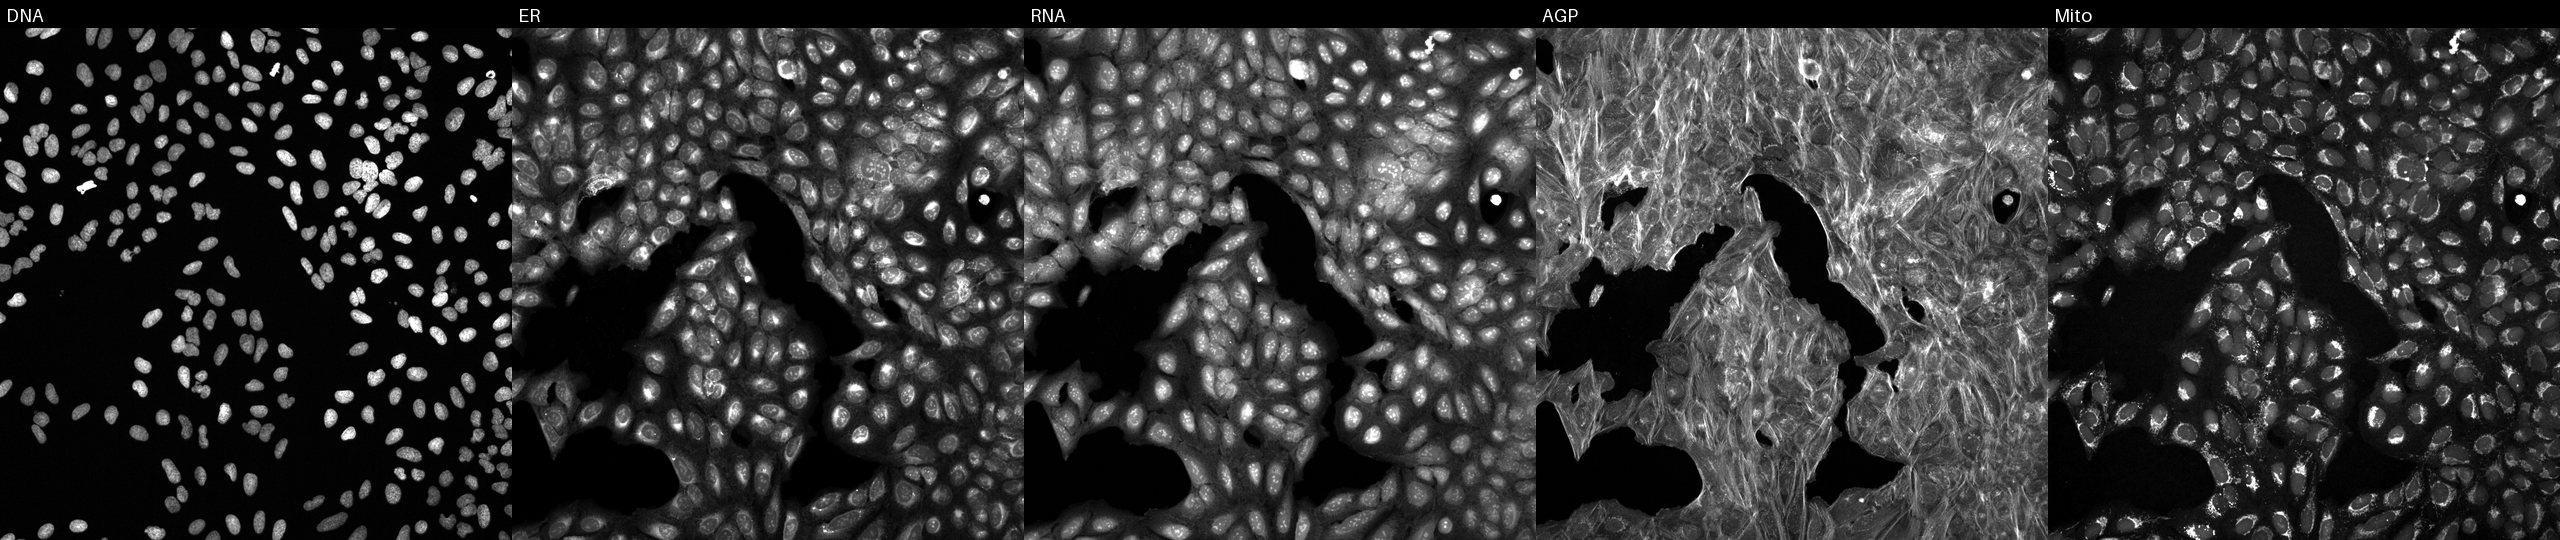
Five-channel Cell Painting image of U2OS cells treated with DMSO vehicle only (negative control) (JUMP id JCP2022_033924). Channels (left→right): DNA, ER, RNA, AGP, and Mito. Source 6, plate 110000293082, well C23.